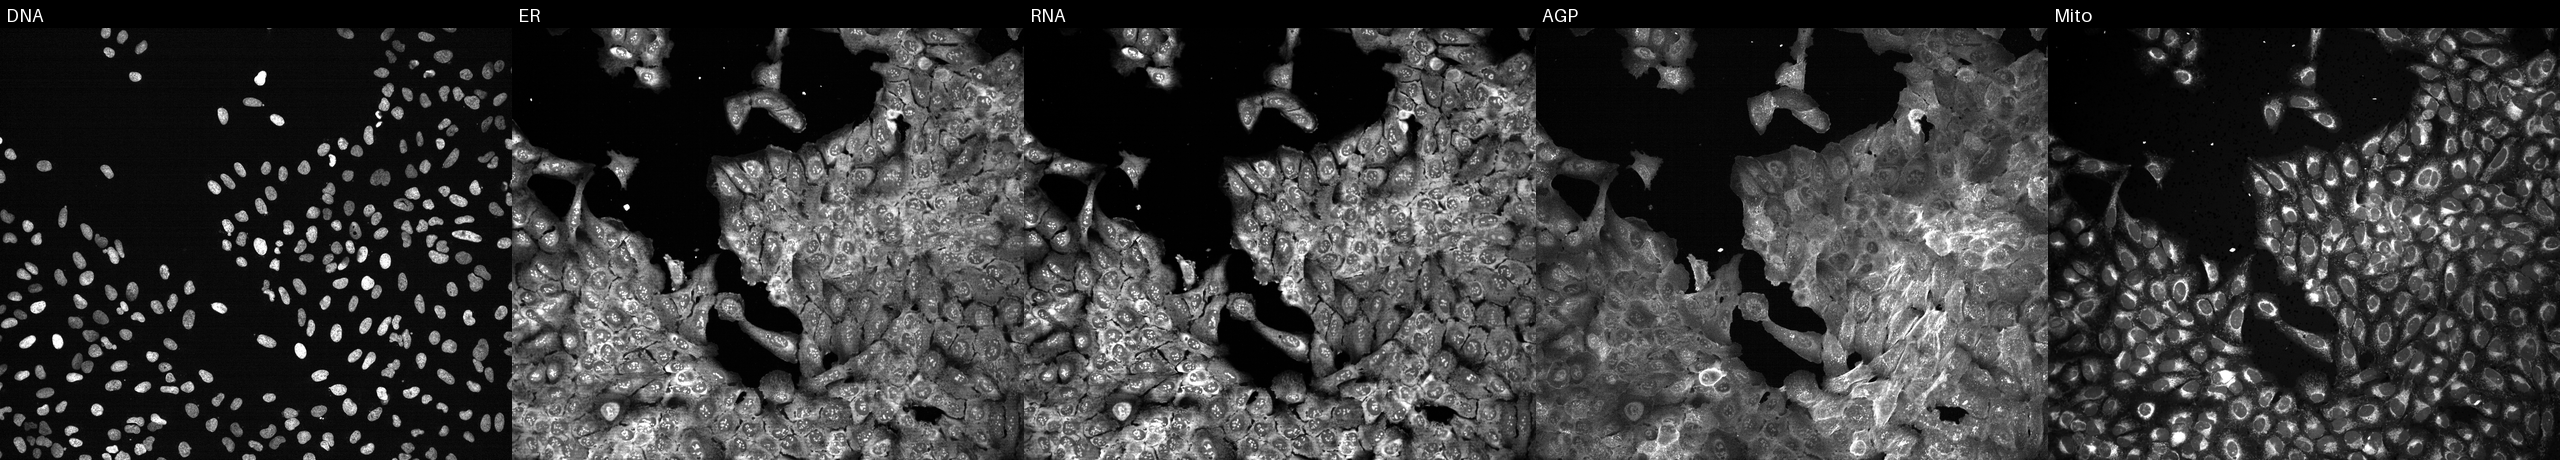
High-content fluorescence microscopy (Cell Painting). Cell line: U2OS. Perturbation: following CRISPR knockout of SULT4A1 (JUMP id JCP2022_806882). Channels (left→right): Hoechst 33342, concanavalin A, SYTO 14, phalloidin and WGA, MitoTracker. Source 13, plate CP-CC9-R2-01, well F21.